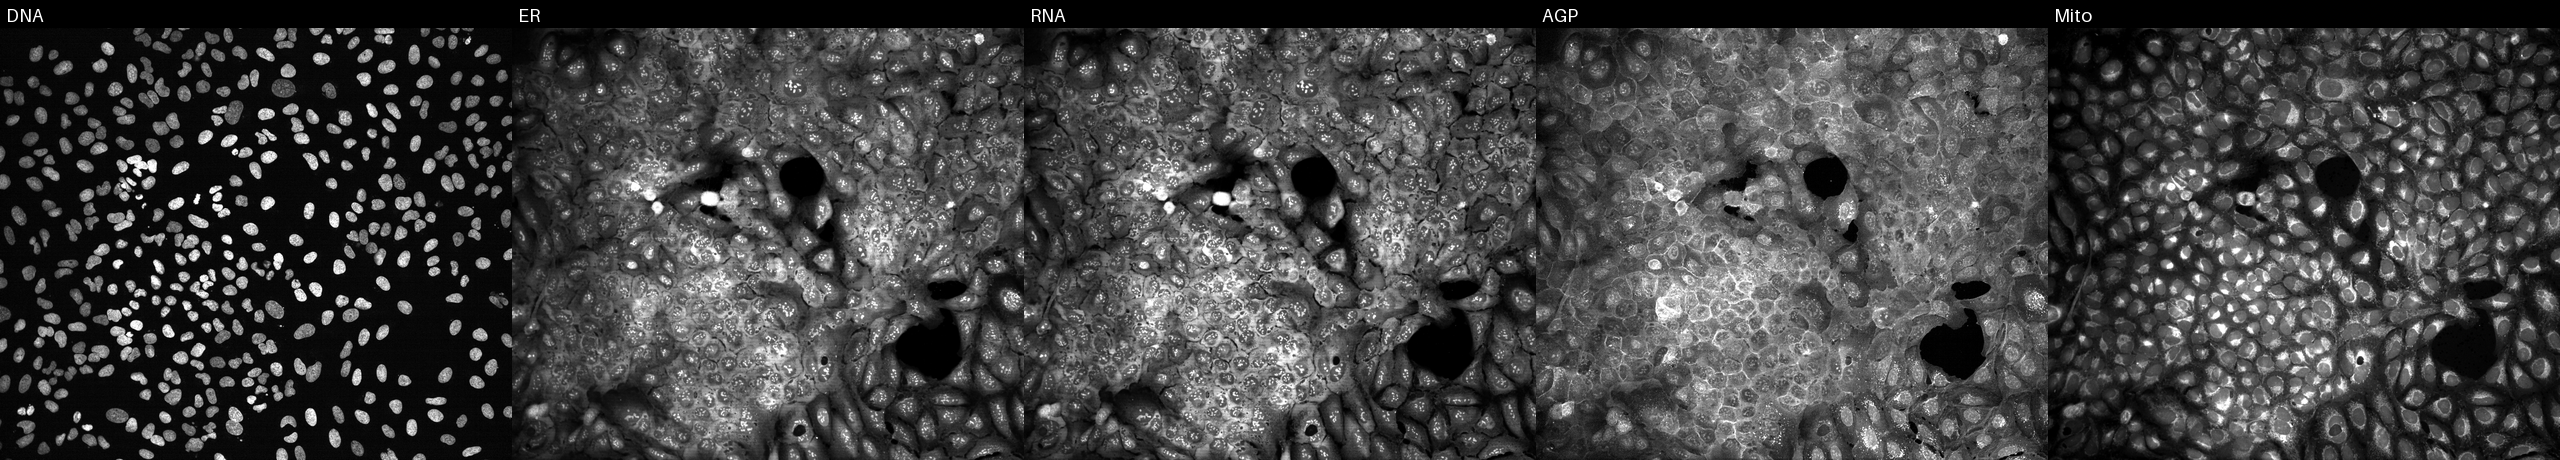
Five-channel Cell Painting image of U2OS cells following CRISPR knockout of SLCO2B1 (JUMP id JCP2022_806606). From left to right: DNA (nuclei); ER (endoplasmic reticulum); RNA (nucleoli and cytoplasmic RNA); AGP (actin cytoskeleton, Golgi, and plasma membrane); Mito (mitochondria). Source 13, plate CP-CC9-R5-01, well B16.